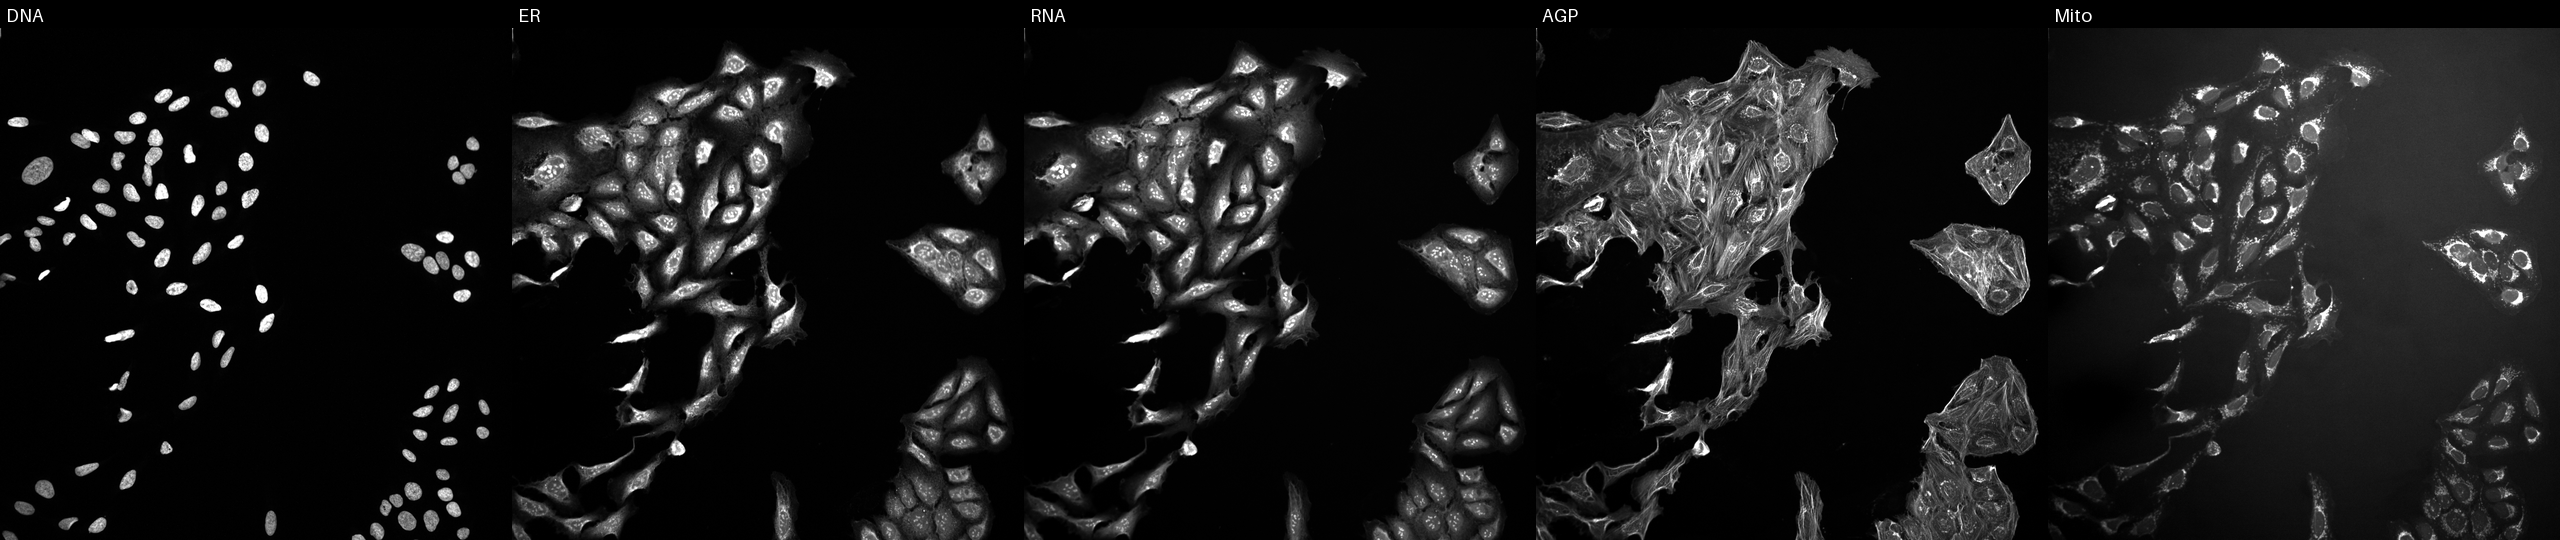
This image strip shows the five Cell Painting channels for a single field of U2OS cells exposed to a small-molecule compound (InChIKey WRLVHADVOGFZOZ-UHFFFAOYSA-N) [SMILES: CCOc1ccccc1N=Nc1c(C)[nH]n(-c2nc(-c3ccccc3)cs2)c1=O]. The five panels, left to right, show Hoechst 33342, concanavalin A, SYTO 14, phalloidin and WGA, MitoTracker. Source 10, plate Dest210726-160150, well F18.